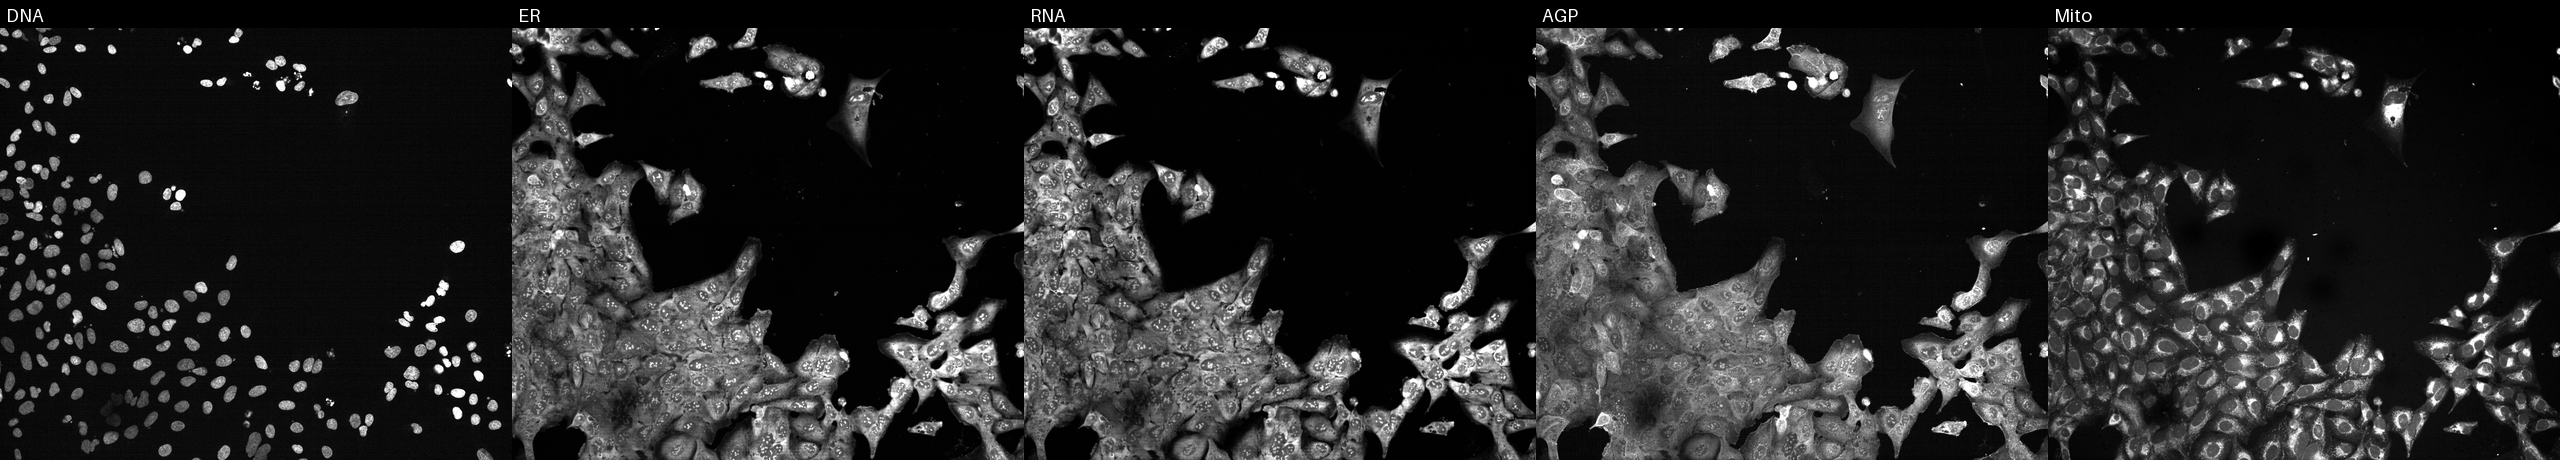
U2OS cells, Cell Painting assay, CRISPR-edited to disrupt HMGCR. The five panels, left to right, show DNA, ER, RNA, AGP, and Mito. Each panel is percentile-stretched 16-bit fluorescence.